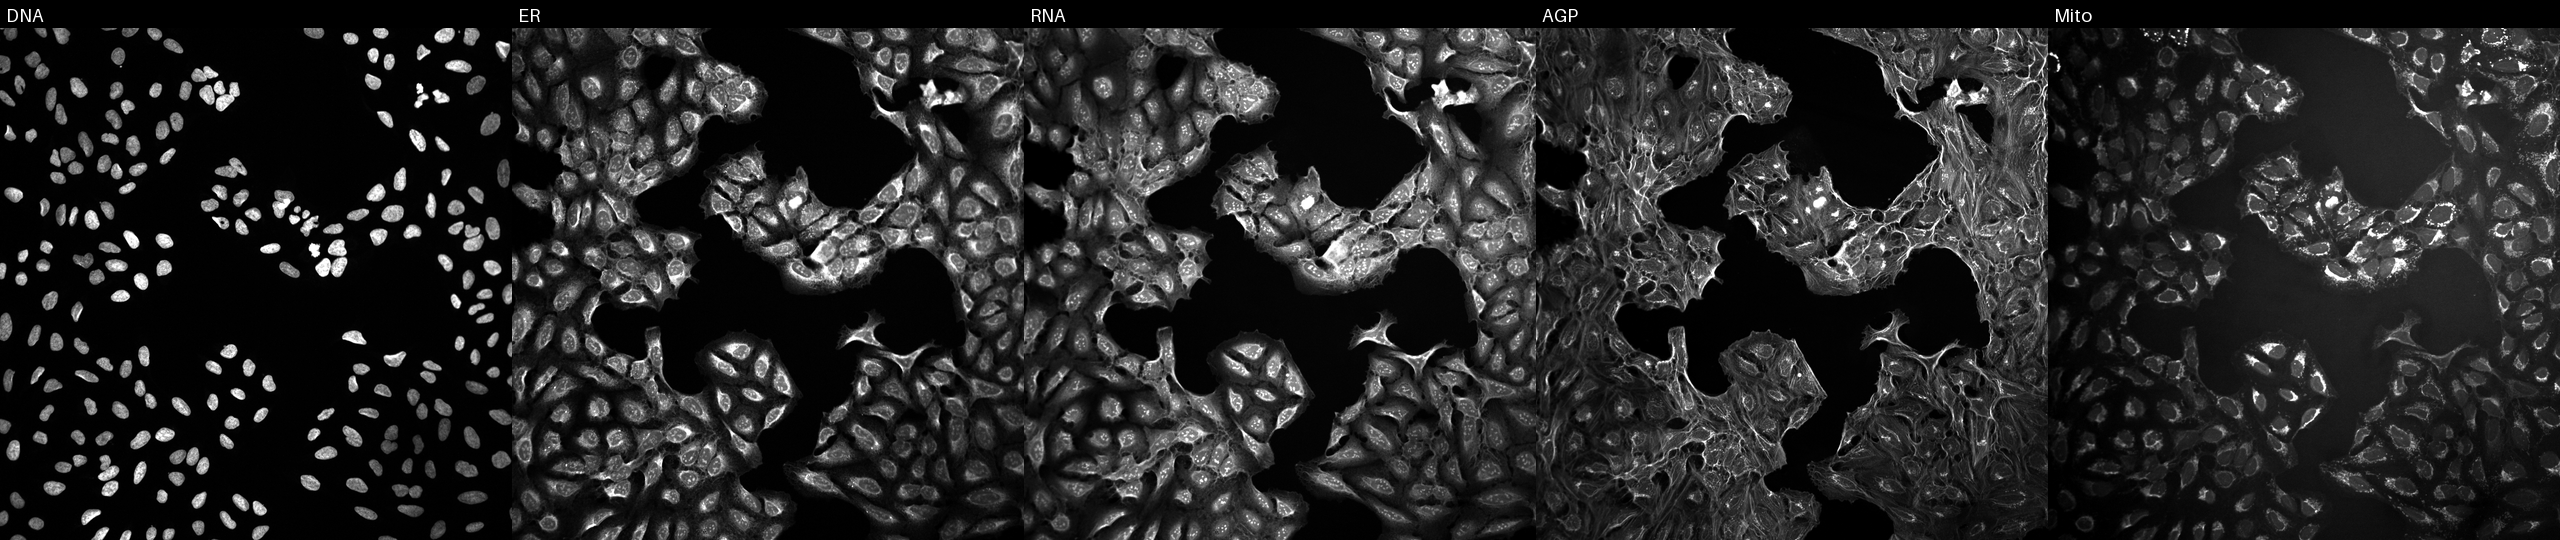
From left to right: DNA (nuclei); ER (endoplasmic reticulum); RNA (nucleoli and cytoplasmic RNA); AGP (actin cytoskeleton, Golgi, and plasma membrane); Mito (mitochondria). U2OS osteosarcoma cells perturbed with a small-molecule compound (InChIKey HSZVELHFVIAMTI-UHFFFAOYSA-N). Cell Painting assay, JUMP-CP dataset. Source 10, plate Dest210531-152324, well N17.